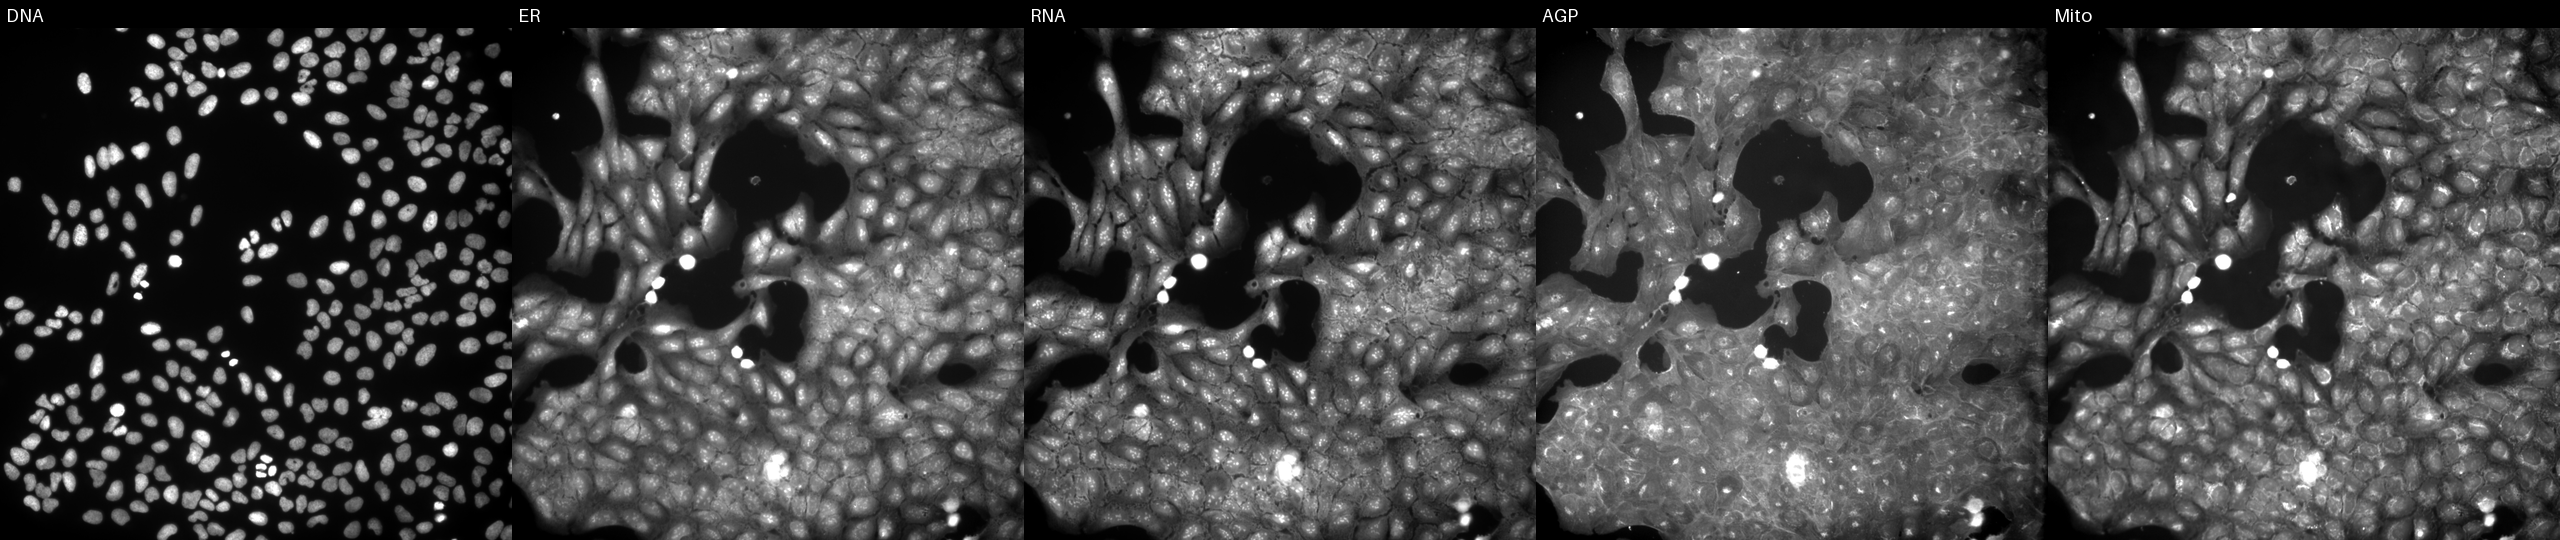
High-content fluorescence microscopy (Cell Painting). Cell line: U2OS. Perturbation: perturbed with a small-molecule compound (InChIKey MBNOAKGBPVYRQX-UHFFFAOYSA-N). Panels show, left to right, DNA (nuclei); ER (endoplasmic reticulum); RNA (nucleoli and cytoplasmic RNA); AGP (actin cytoskeleton, Golgi, and plasma membrane); Mito (mitochondria). Source 9, plate GR00003381, well E37.